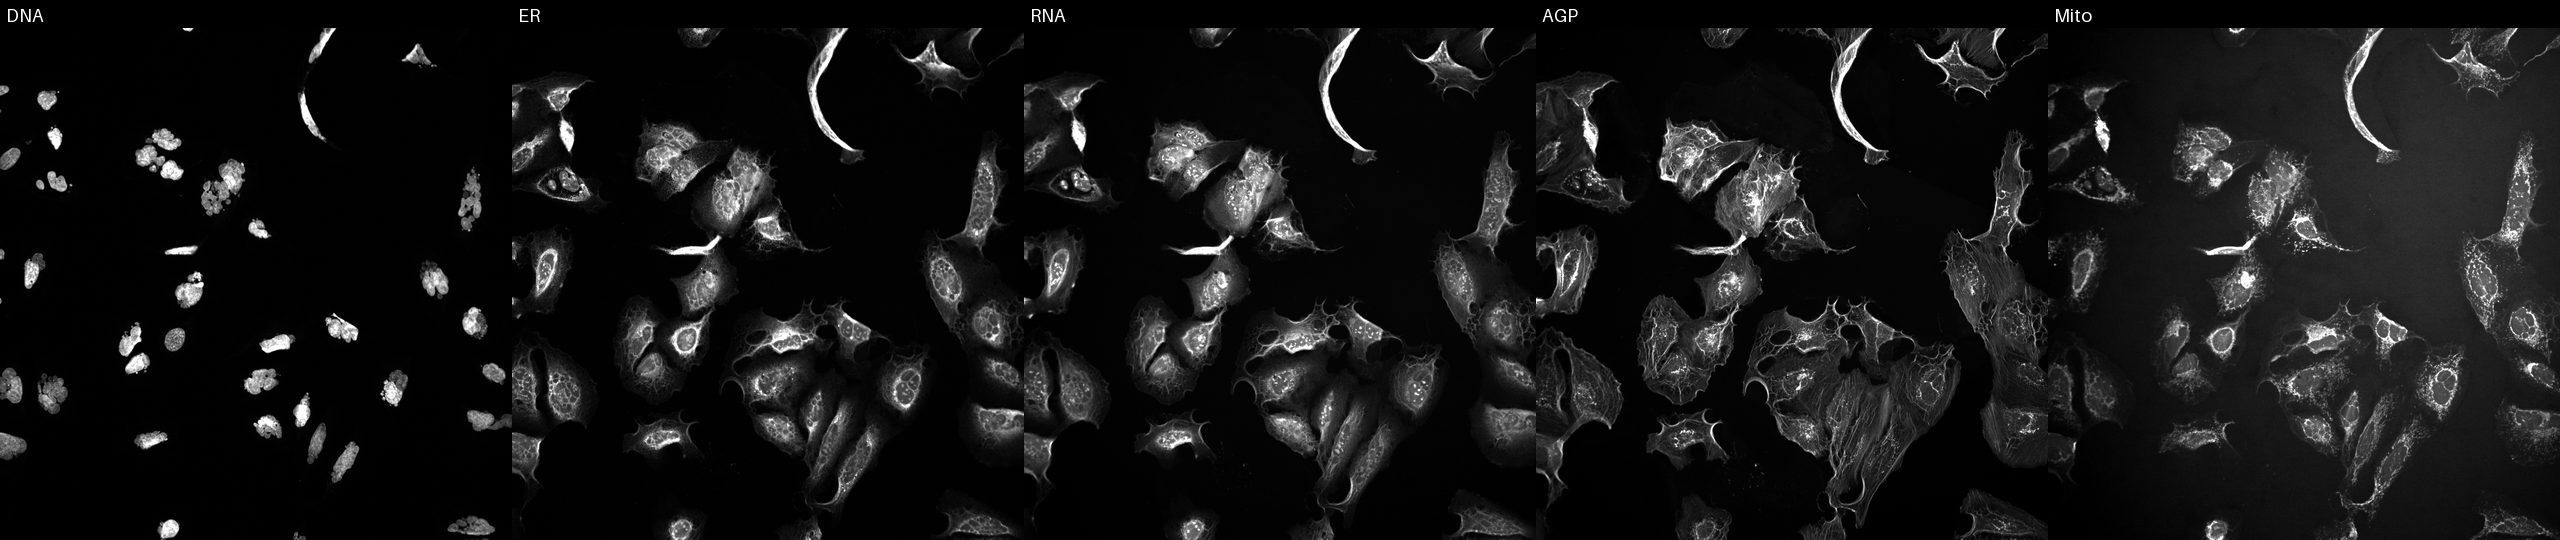
This image strip shows the five Cell Painting channels for a single field of U2OS cells exposed to the positive-control compound AMG900. Panels show, left to right, DNA (nuclei); ER (endoplasmic reticulum); RNA (nucleoli and cytoplasmic RNA); AGP (actin cytoskeleton, Golgi, and plasma membrane); Mito (mitochondria). Source 10, plate Dest210531-152324, well N24.